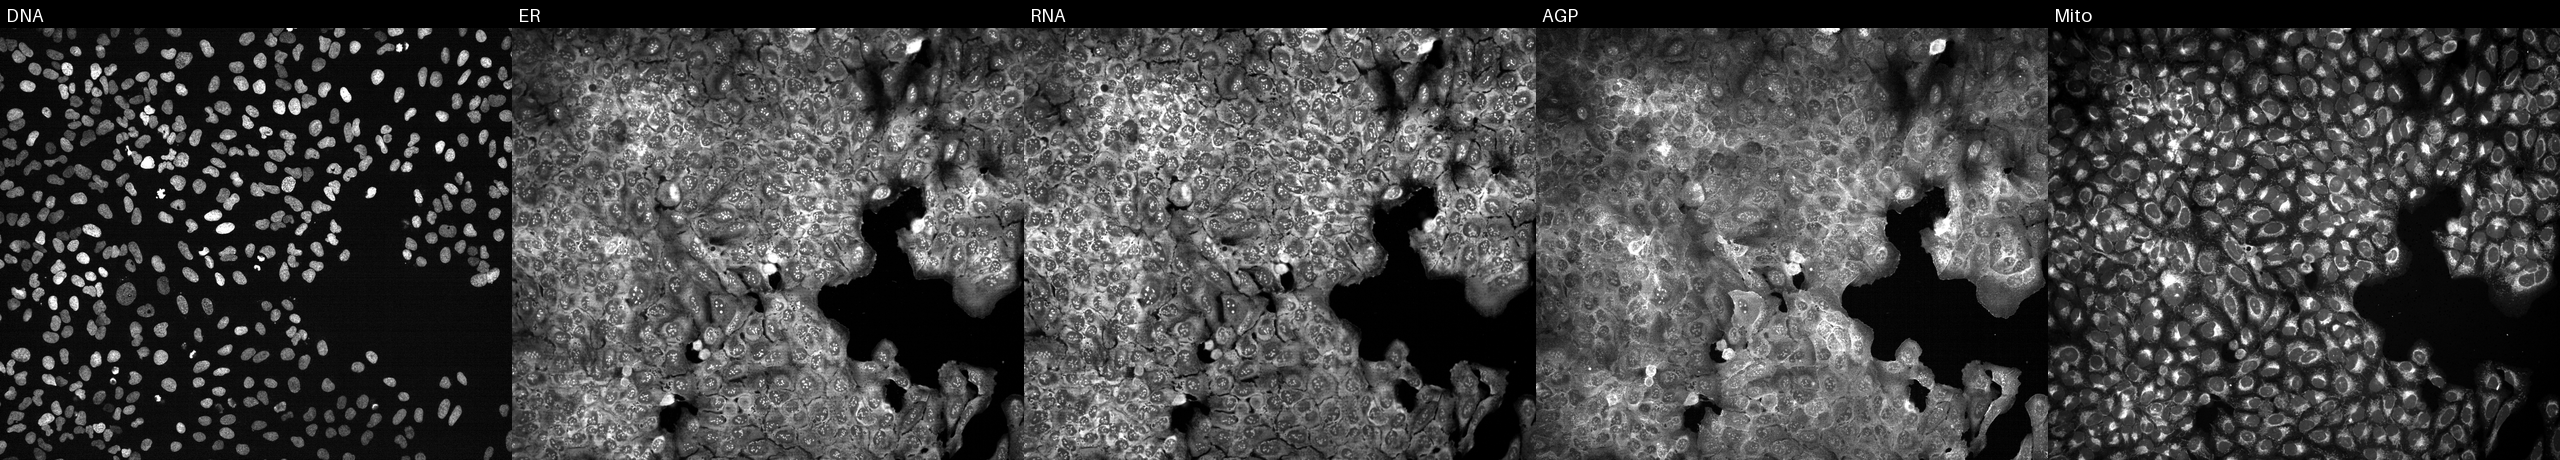
The five panels, left to right, show DNA (nuclei); ER (endoplasmic reticulum); RNA (nucleoli and cytoplasmic RNA); AGP (actin cytoskeleton, Golgi, and plasma membrane); Mito (mitochondria). U2OS osteosarcoma cells with SIRT6 knocked out by CRISPR (JUMP id JCP2022_806345). Cell Painting assay, JUMP-CP dataset. Source 13, plate CP-CC9-R4-03, well M16.